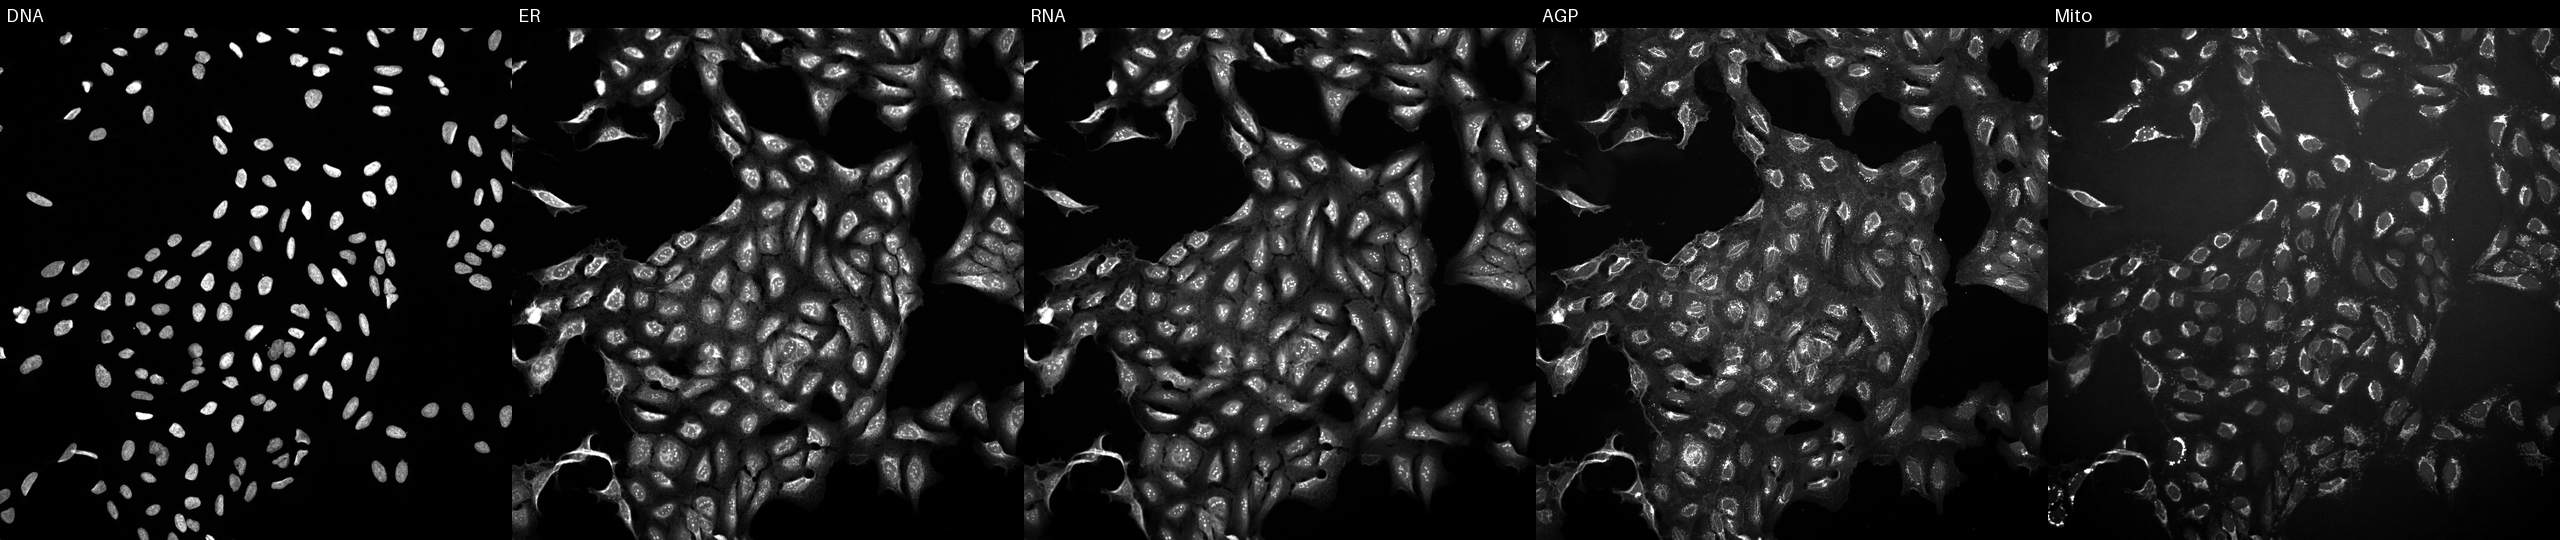
JUMP Cell Painting — TARGET2 plate. U2OS cells treated with DMSO vehicle only (negative control) (JUMP id JCP2022_033924). Channels (left→right): Hoechst 33342, concanavalin A, SYTO 14, phalloidin and WGA, MitoTracker.